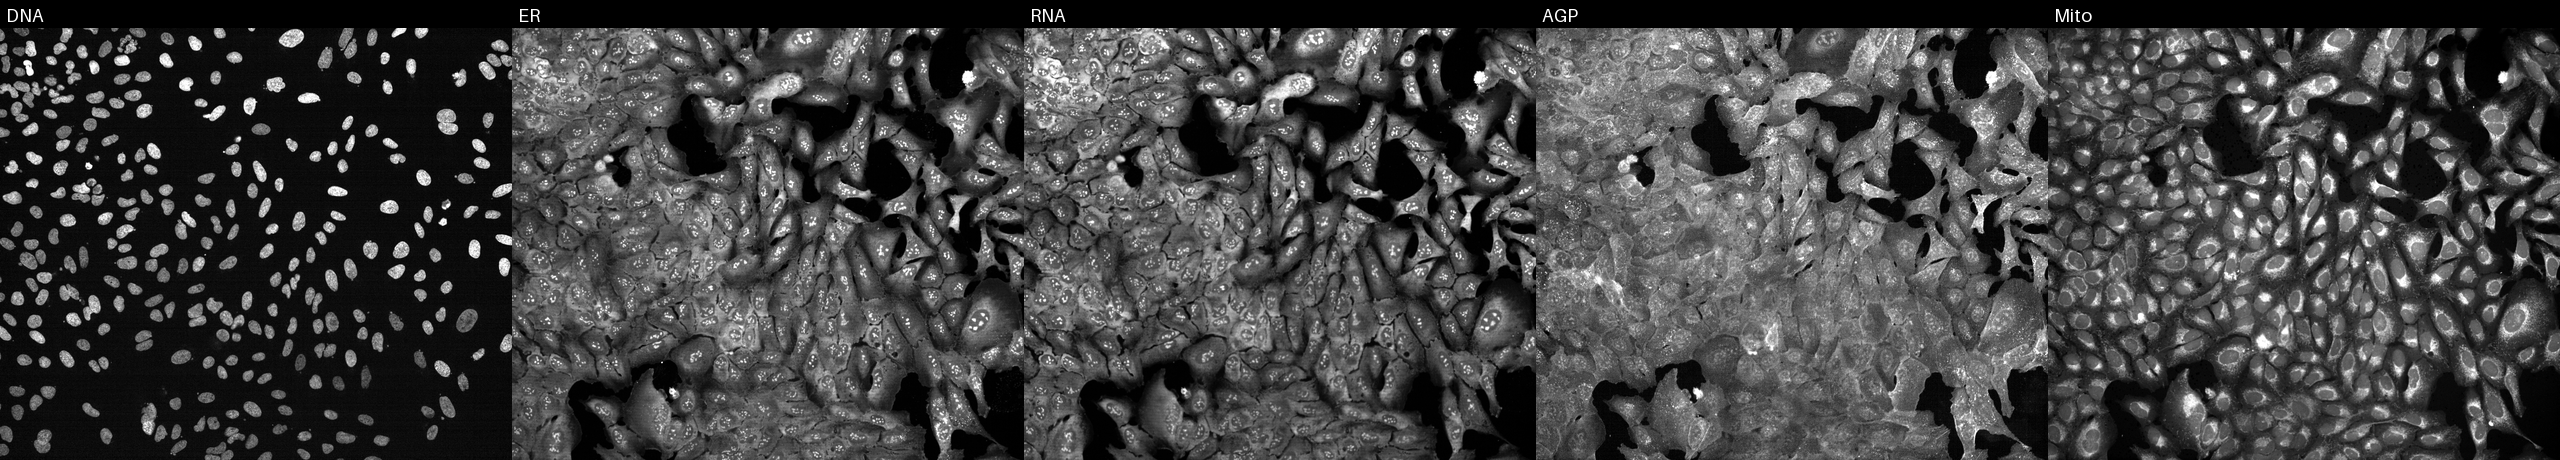
High-content fluorescence microscopy (Cell Painting). Cell line: U2OS. Perturbation: CRISPR-edited to disrupt GPX2. From left to right: Hoechst 33342, concanavalin A, SYTO 14, phalloidin and WGA, MitoTracker. Source 13, plate CP-CC9-R5-01, well N08.